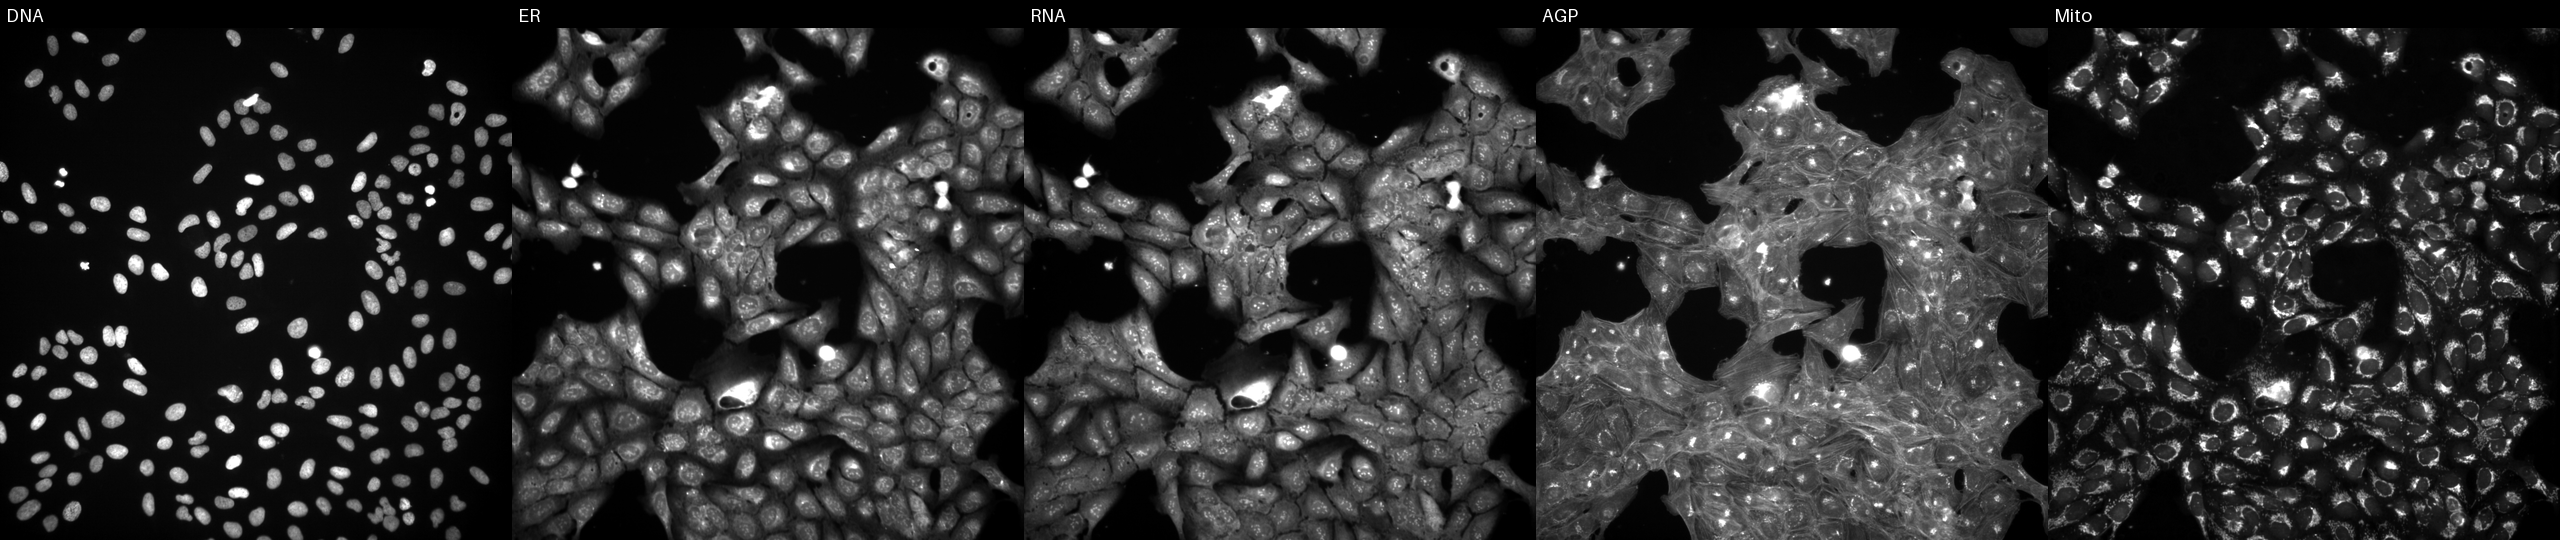
Five-channel Cell Painting image of U2OS cells treated with a small-molecule compound [SMILES: Cc1cc(=NCCN2CCOCC2)n2c([nH]c3ccccc32)c1C#N] (JUMP id JCP2022_000433). The five panels, left to right, show DNA, ER, RNA, AGP, and Mito. Source 3, plate BR5867b3, well F17.